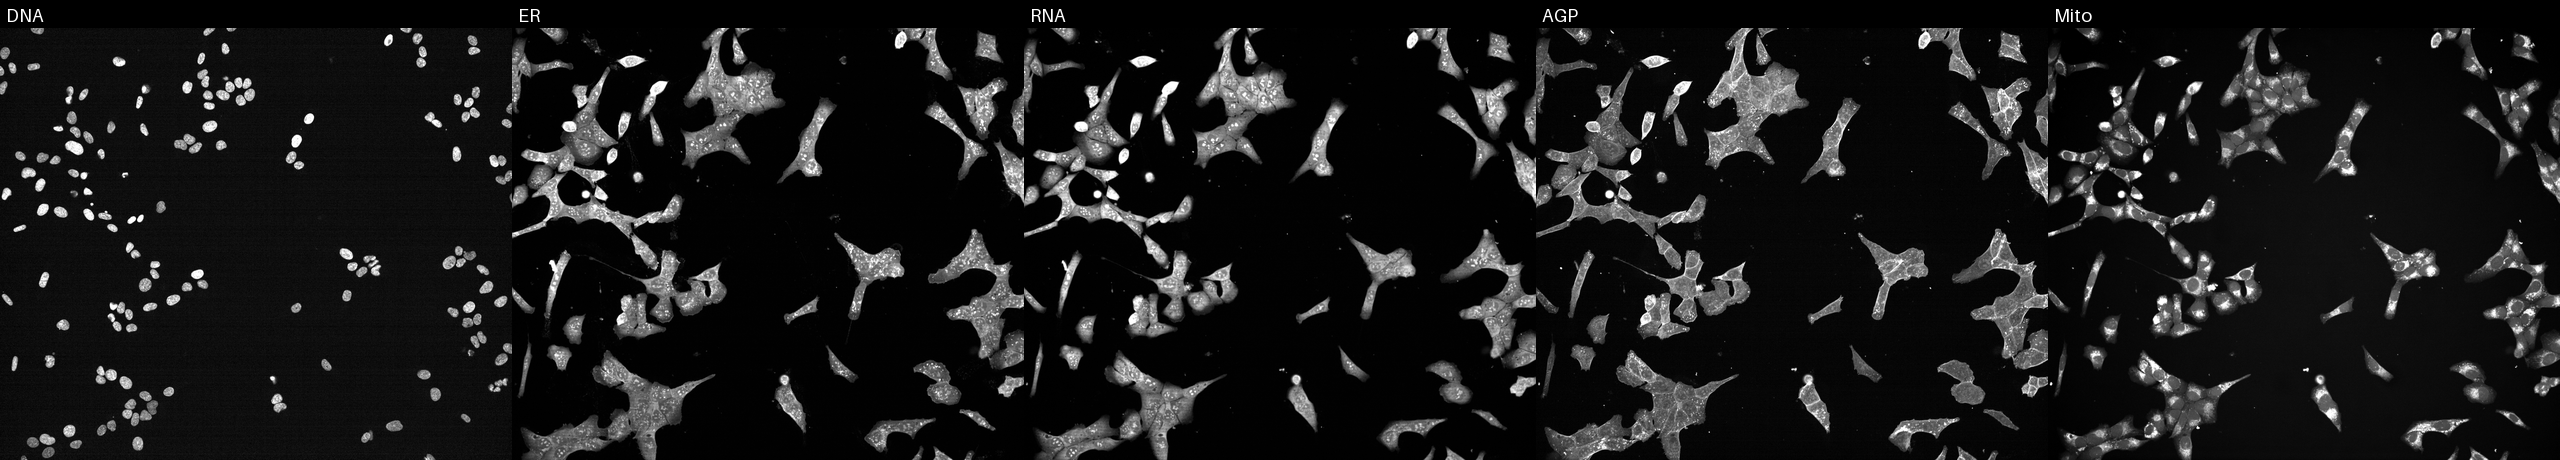
High-content fluorescence microscopy (Cell Painting). Cell line: U2OS. Perturbation: exposed to a small-molecule compound (JUMP id JCP2022_042332). The five panels, left to right, show DNA (nuclei); ER (endoplasmic reticulum); RNA (nucleoli and cytoplasmic RNA); AGP (actin cytoskeleton, Golgi, and plasma membrane); Mito (mitochondria).